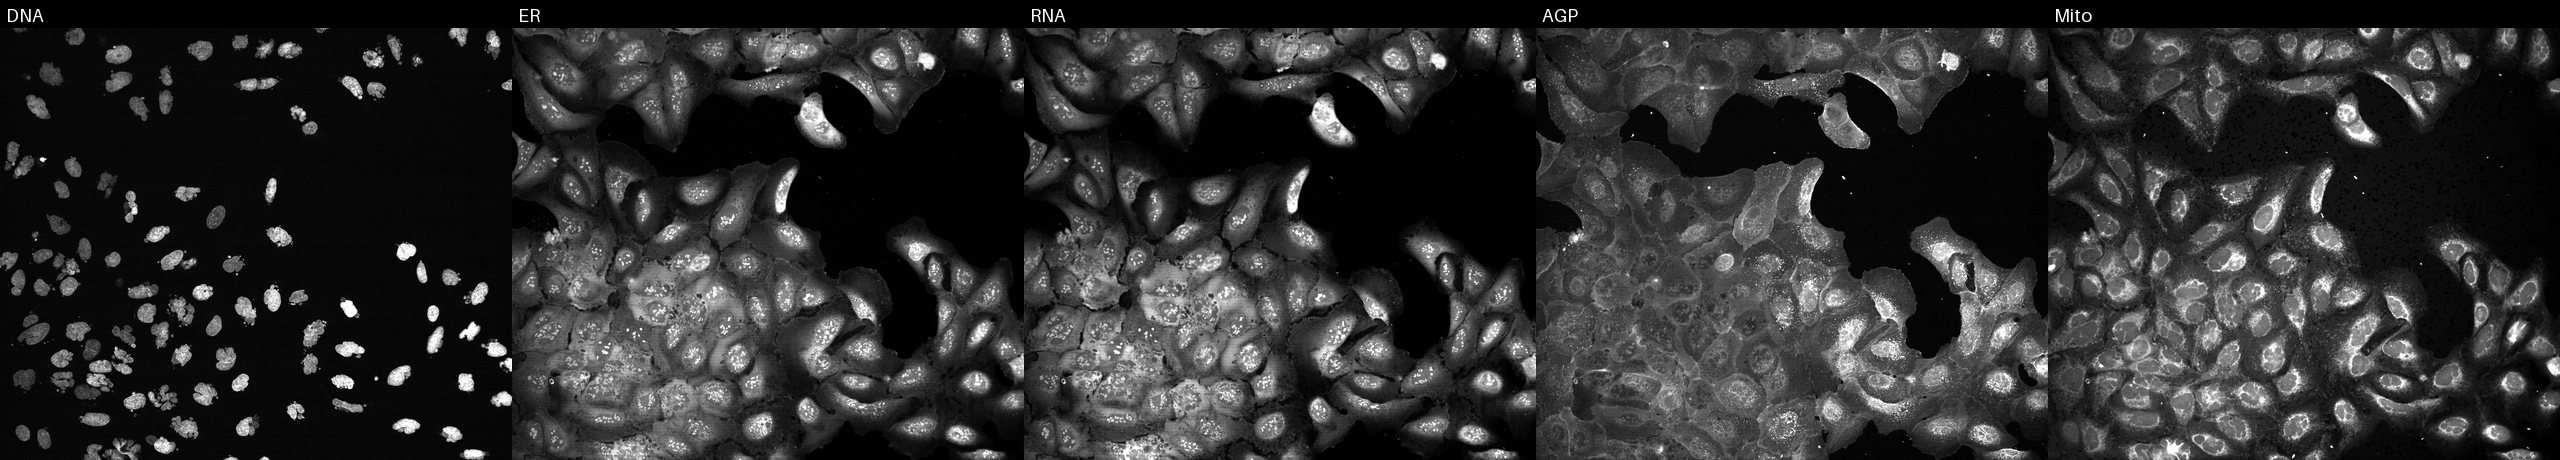
JUMP Cell Painting — CRISPR plate. U2OS cells treated with AMG900 (positive-control compound). Channels (left→right): DNA (nuclei); ER (endoplasmic reticulum); RNA (nucleoli and cytoplasmic RNA); AGP (actin cytoskeleton, Golgi, and plasma membrane); Mito (mitochondria).